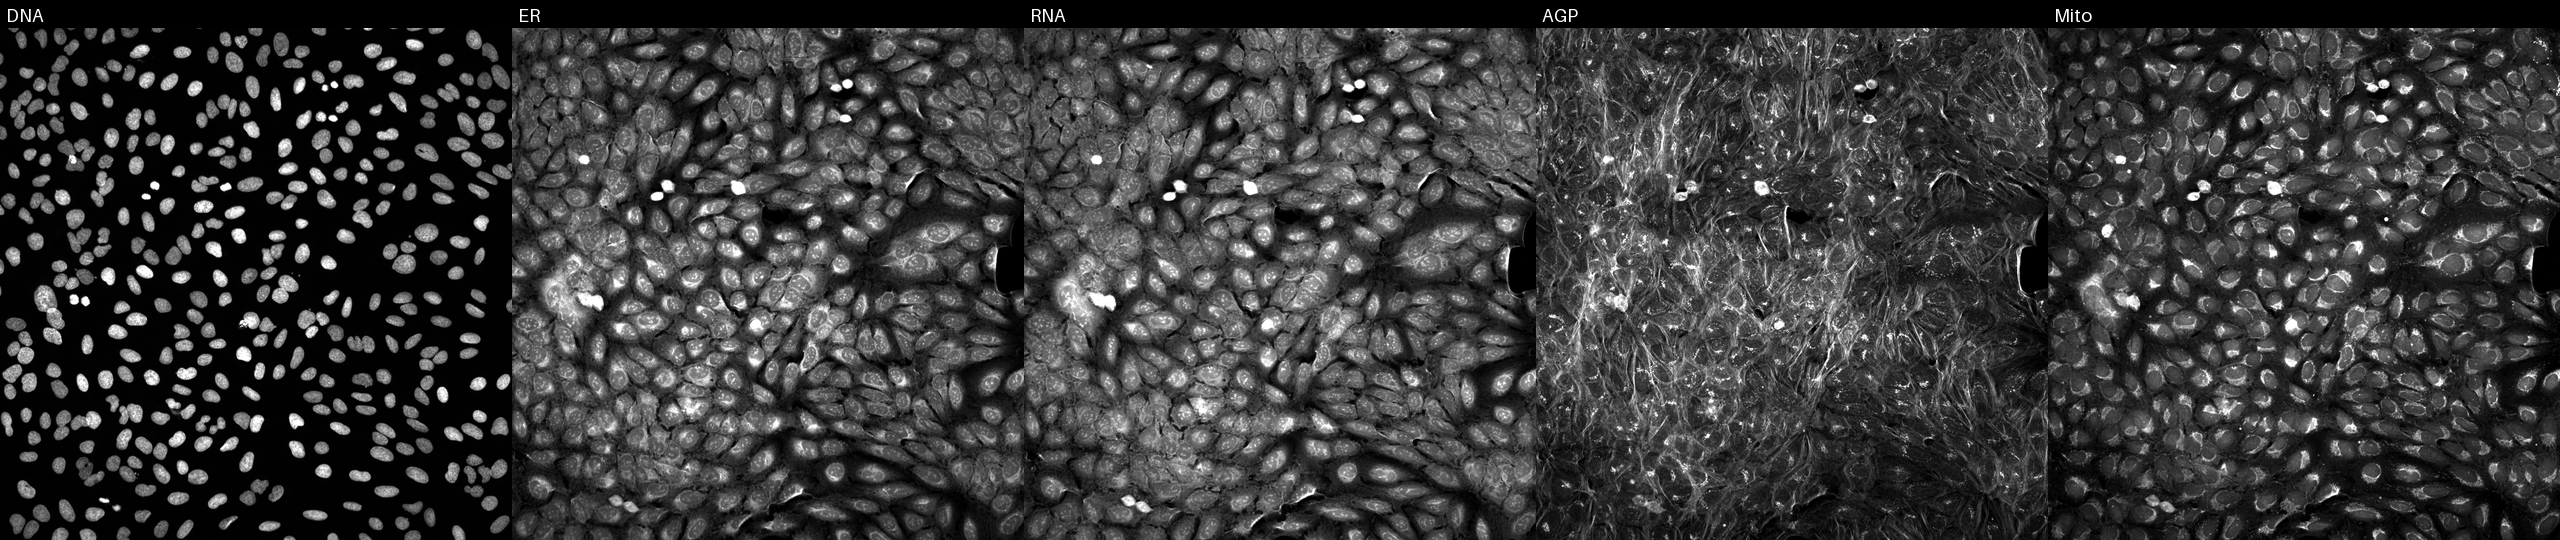
JUMP Cell Painting — TARGET2 plate. U2OS cells exposed to a small-molecule compound. Panels show, left to right, Hoechst 33342, concanavalin A, SYTO 14, phalloidin and WGA, MitoTracker.